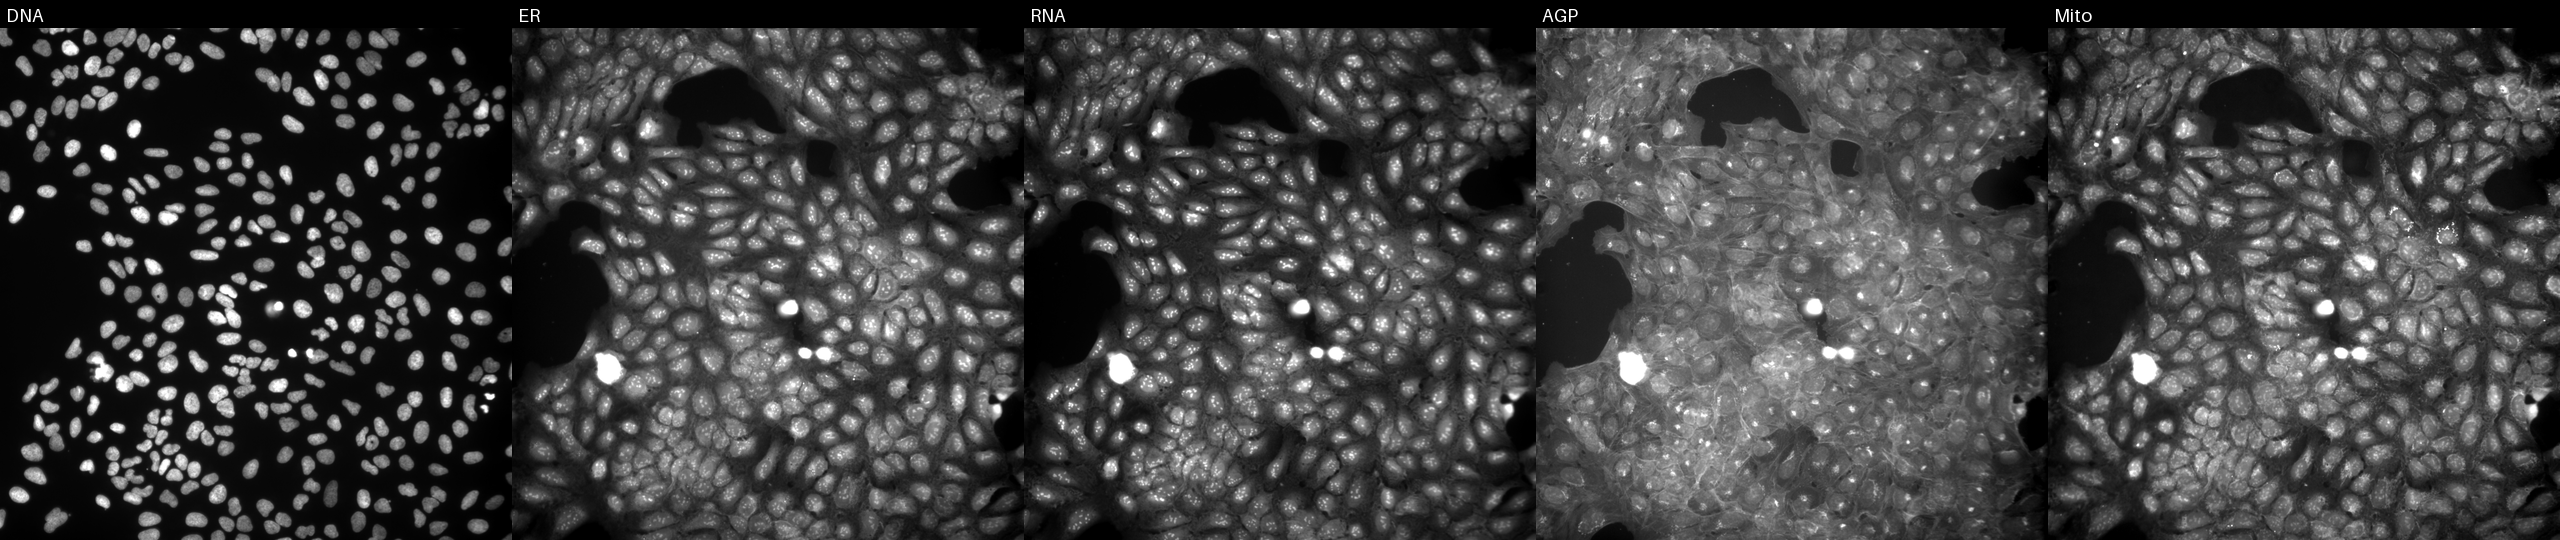
JUMP Cell Painting — COMPOUND plate. U2OS cells exposed to a small-molecule compound (JUMP id JCP2022_065754). Panels show, left to right, Hoechst 33342, concanavalin A, SYTO 14, phalloidin and WGA, MitoTracker.